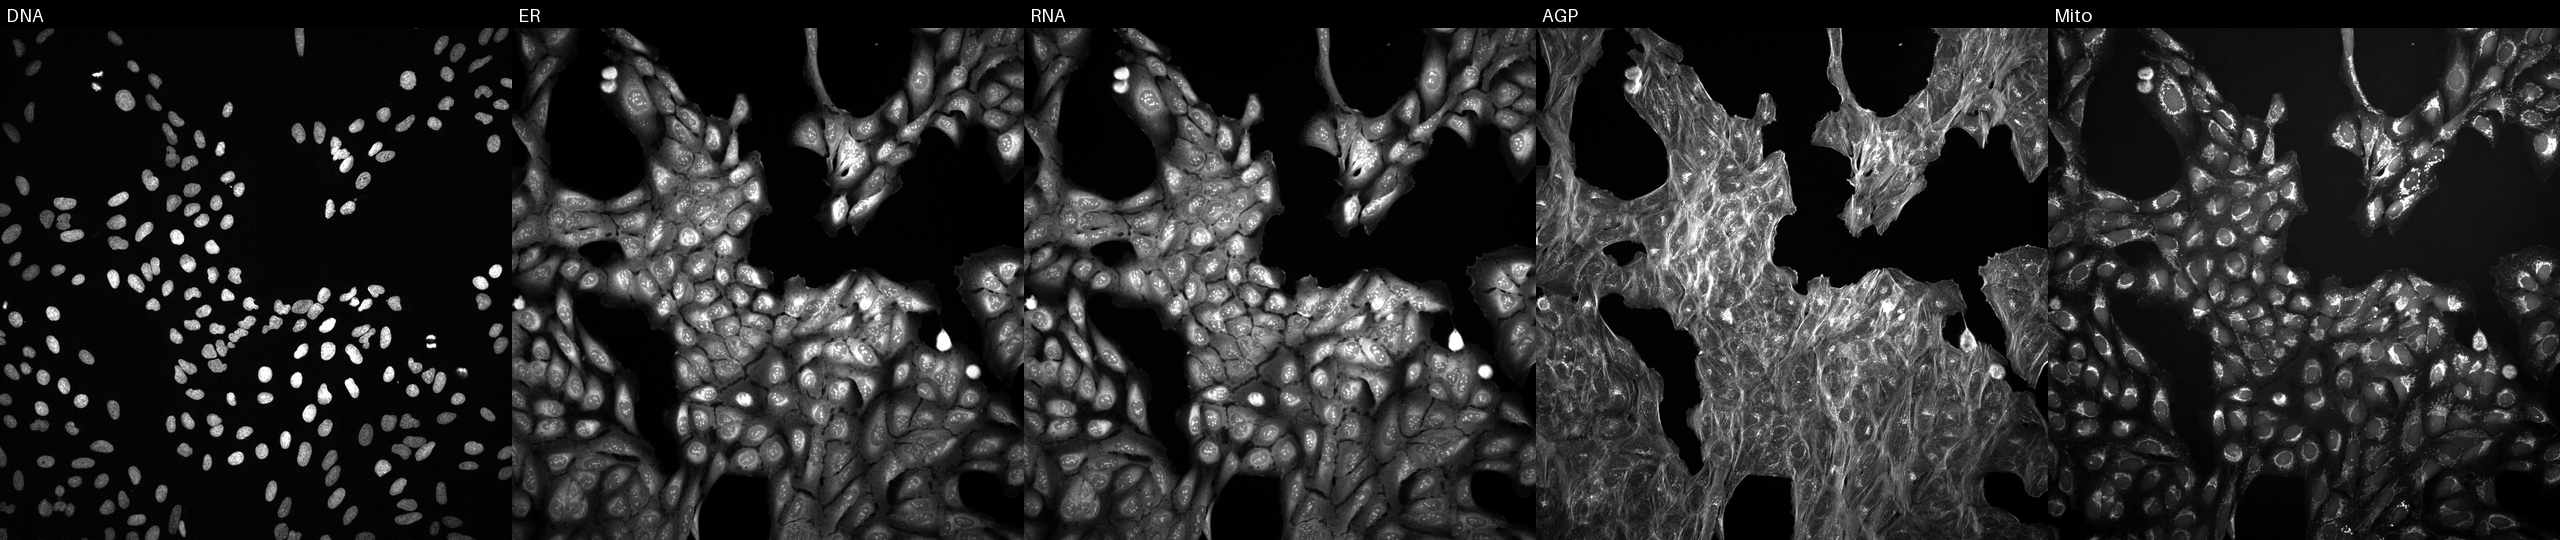
From left to right: DNA (nuclei); ER (endoplasmic reticulum); RNA (nucleoli and cytoplasmic RNA); AGP (actin cytoskeleton, Golgi, and plasma membrane); Mito (mitochondria). U2OS osteosarcoma cells treated with DMSO vehicle only (negative control). Cell Painting assay, JUMP-CP dataset.